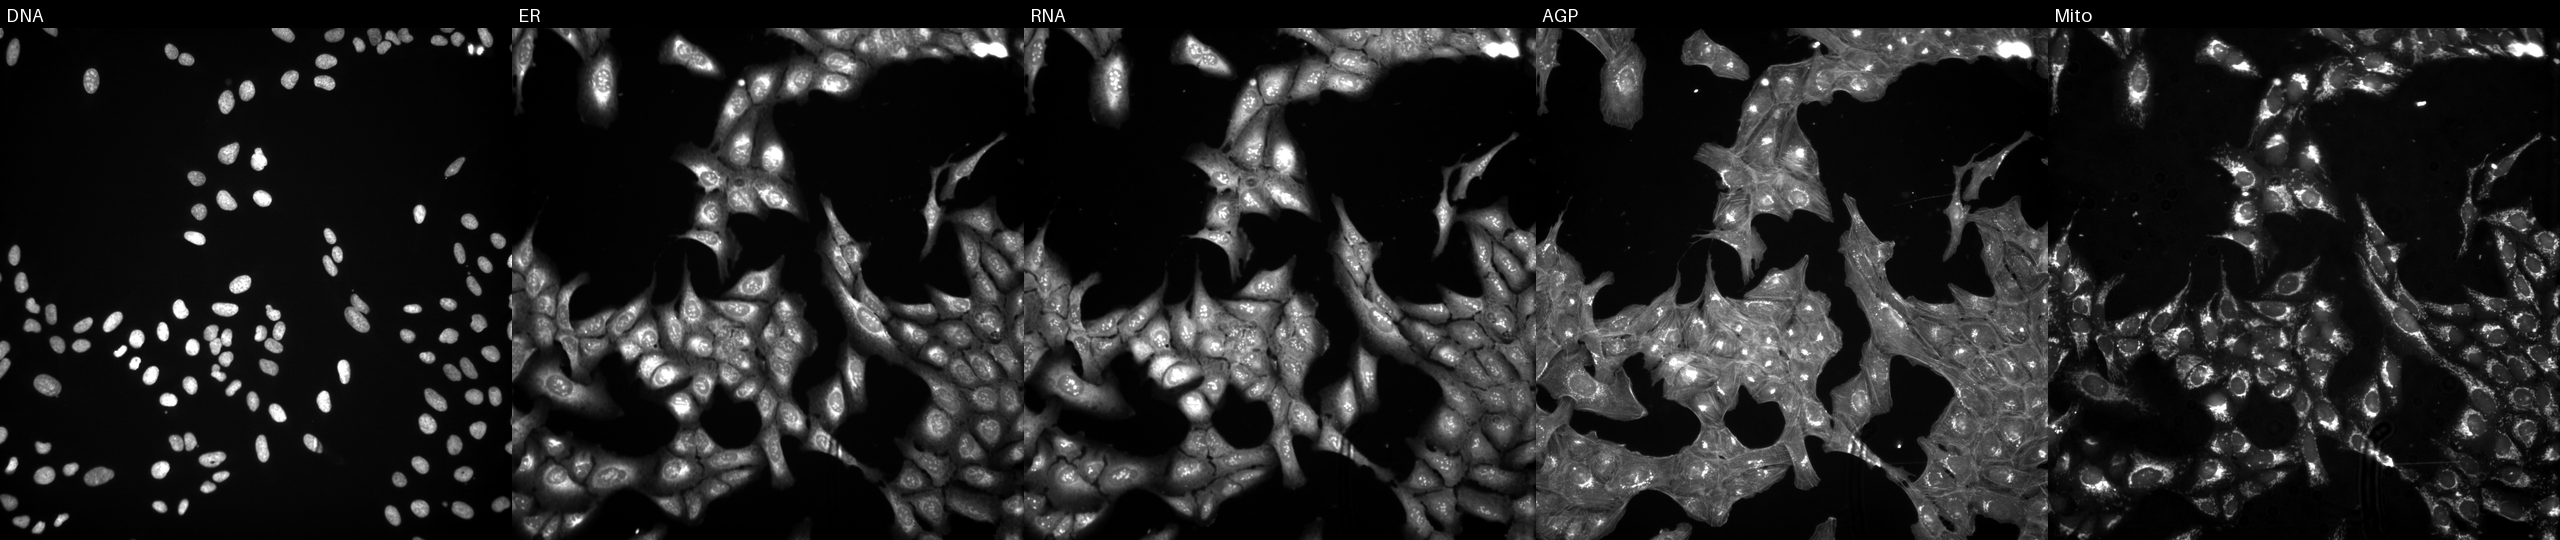
Five-channel Cell Painting image of U2OS cells treated with DMSO vehicle only (negative control). Channels (left→right): DNA (nuclei); ER (endoplasmic reticulum); RNA (nucleoli and cytoplasmic RNA); AGP (actin cytoskeleton, Golgi, and plasma membrane); Mito (mitochondria). Source 3, plate BR5867a3, well K23.